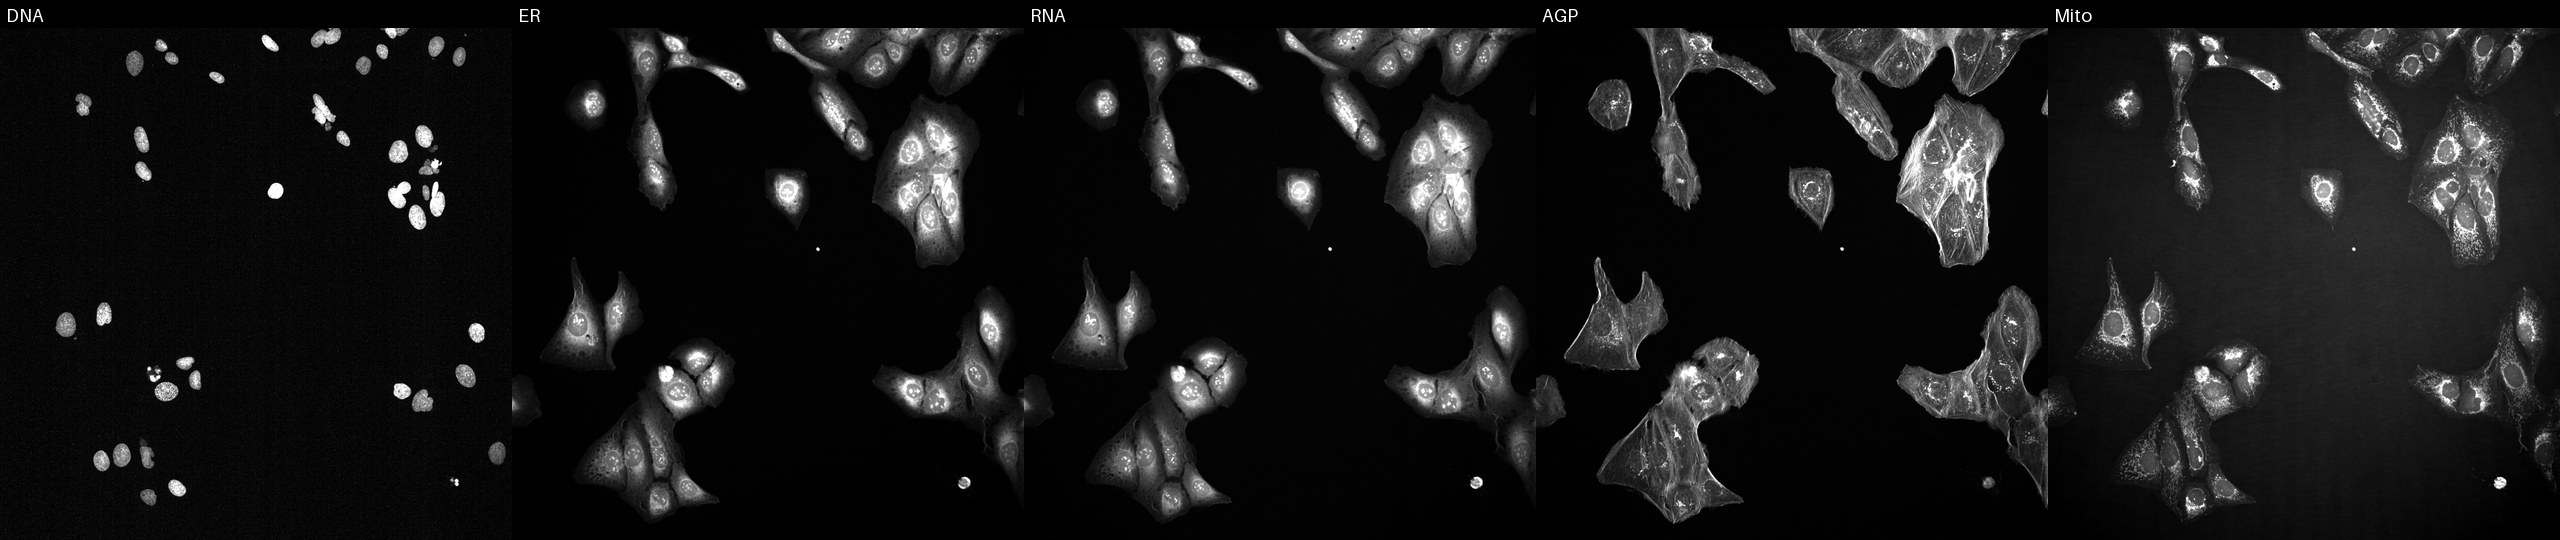
This image strip shows the five Cell Painting channels for a single field of U2OS cells perturbed with a small-molecule compound (InChIKey RAMROQQYRRQPDL-UHFFFAOYSA-N) (JUMP id JCP2022_077089). From left to right: Hoechst 33342, concanavalin A, SYTO 14, phalloidin and WGA, MitoTracker. Source 2, plate 1053600674, well C22.